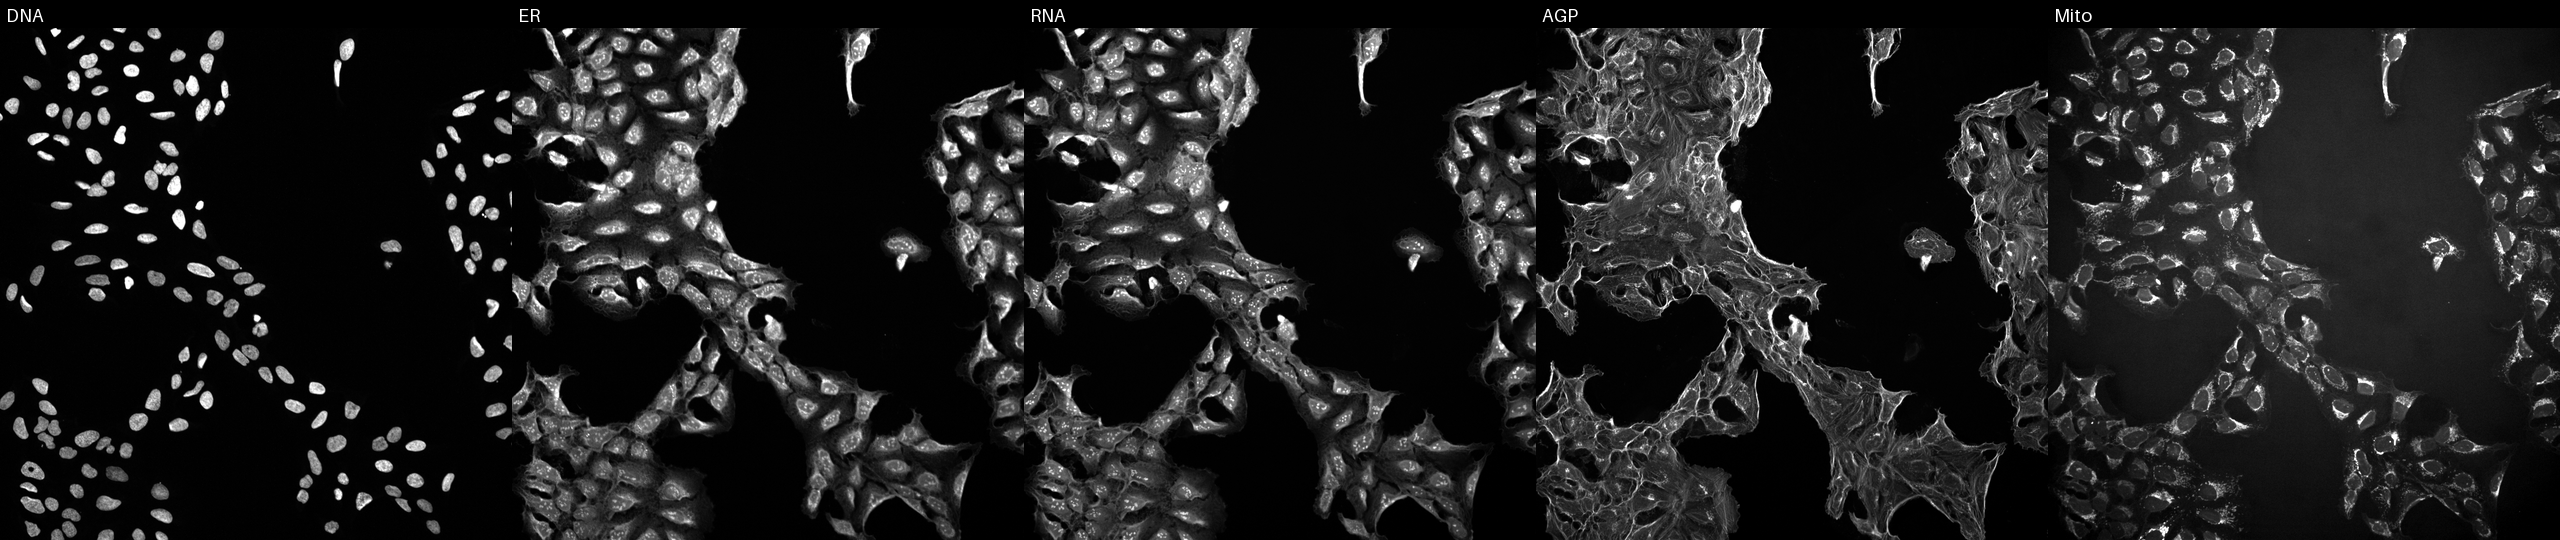
Five-channel Cell Painting image of U2OS cells exposed to a small-molecule compound (InChIKey LEVWYRKDKASIDU-UHFFFAOYSA-N). Channels (left→right): DNA (nuclei); ER (endoplasmic reticulum); RNA (nucleoli and cytoplasmic RNA); AGP (actin cytoskeleton, Golgi, and plasma membrane); Mito (mitochondria).